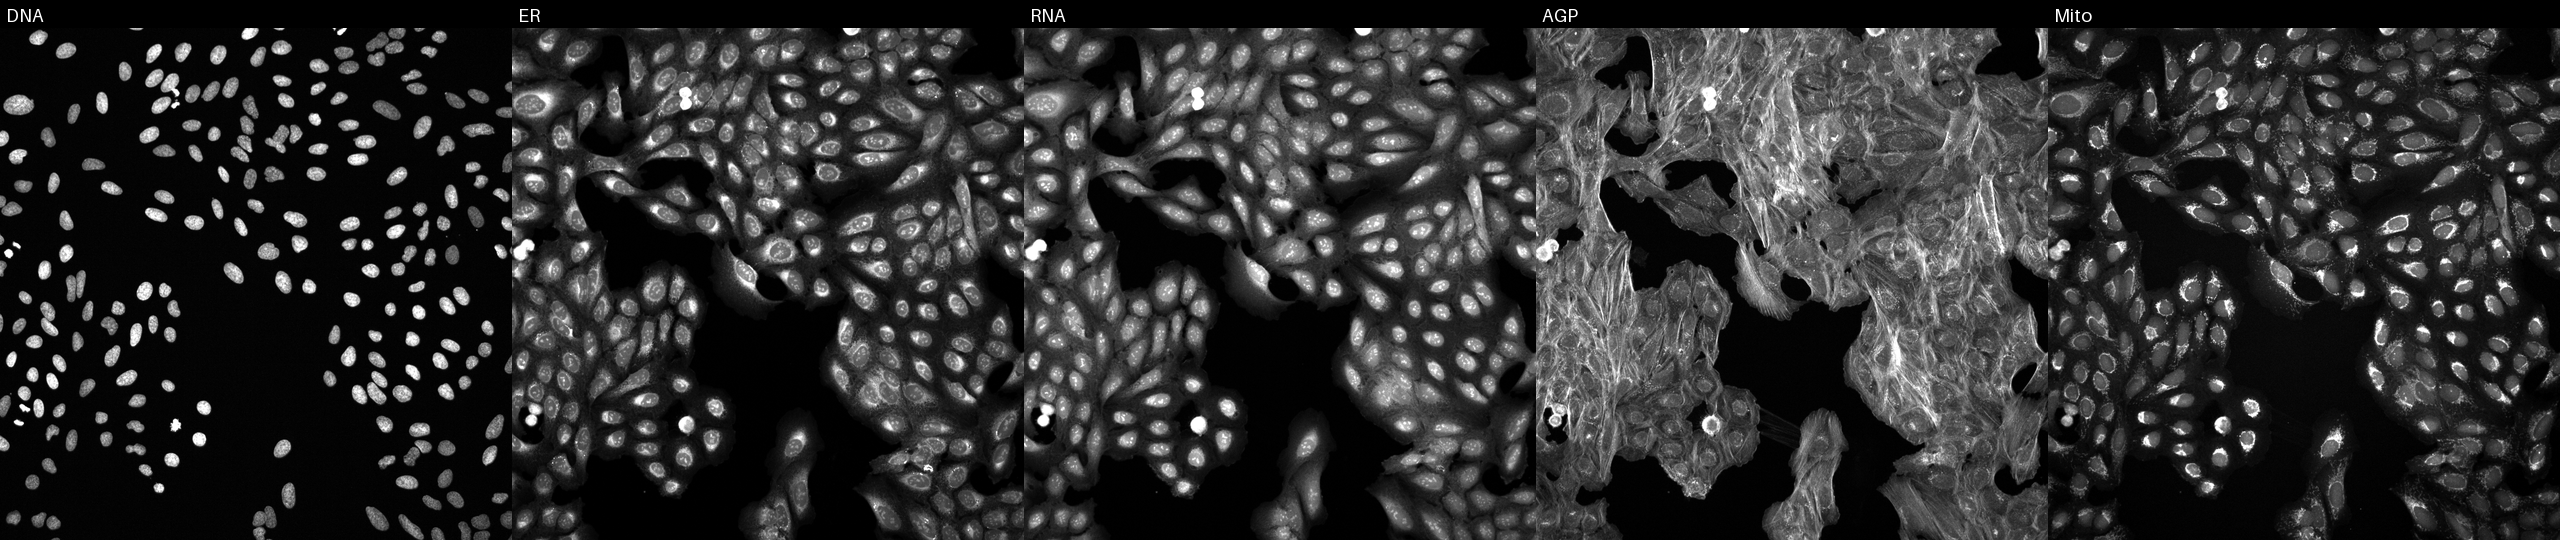
High-content fluorescence microscopy (Cell Painting). Cell line: U2OS. Perturbation: exposed to DMSO alone as a negative control (JUMP id JCP2022_033924). Panels show, left to right, DNA (nuclei); ER (endoplasmic reticulum); RNA (nucleoli and cytoplasmic RNA); AGP (actin cytoskeleton, Golgi, and plasma membrane); Mito (mitochondria).